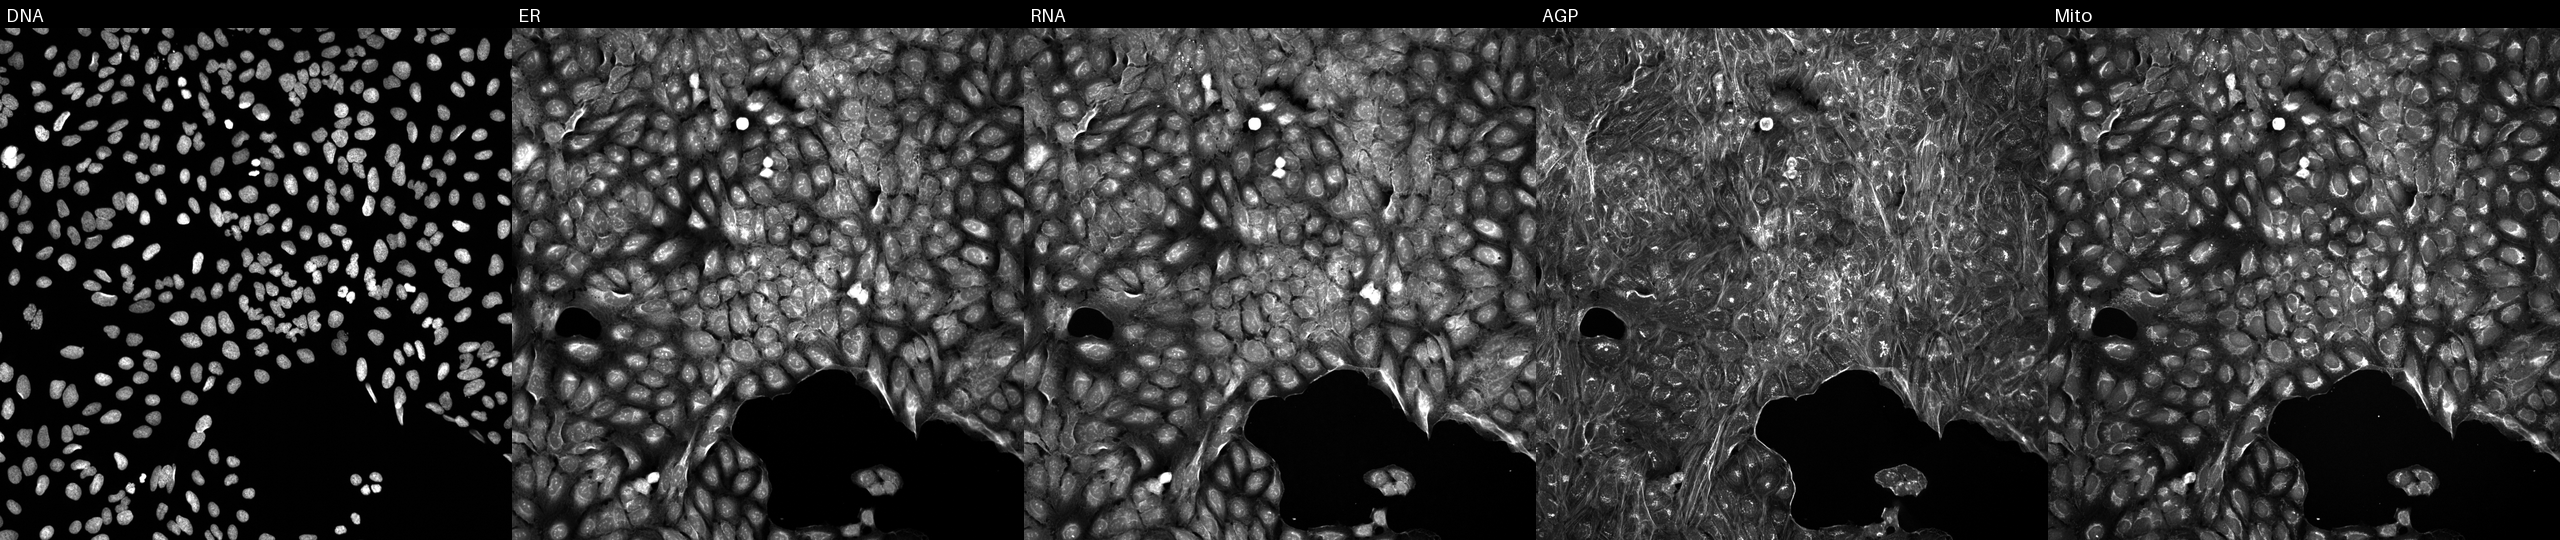
This image strip shows the five Cell Painting channels for a single field of U2OS cells exposed to a small-molecule compound (JUMP id JCP2022_082924). From left to right: DNA (nuclei); ER (endoplasmic reticulum); RNA (nucleoli and cytoplasmic RNA); AGP (actin cytoskeleton, Golgi, and plasma membrane); Mito (mitochondria). Source 5, plate APTJUM106, well I21.